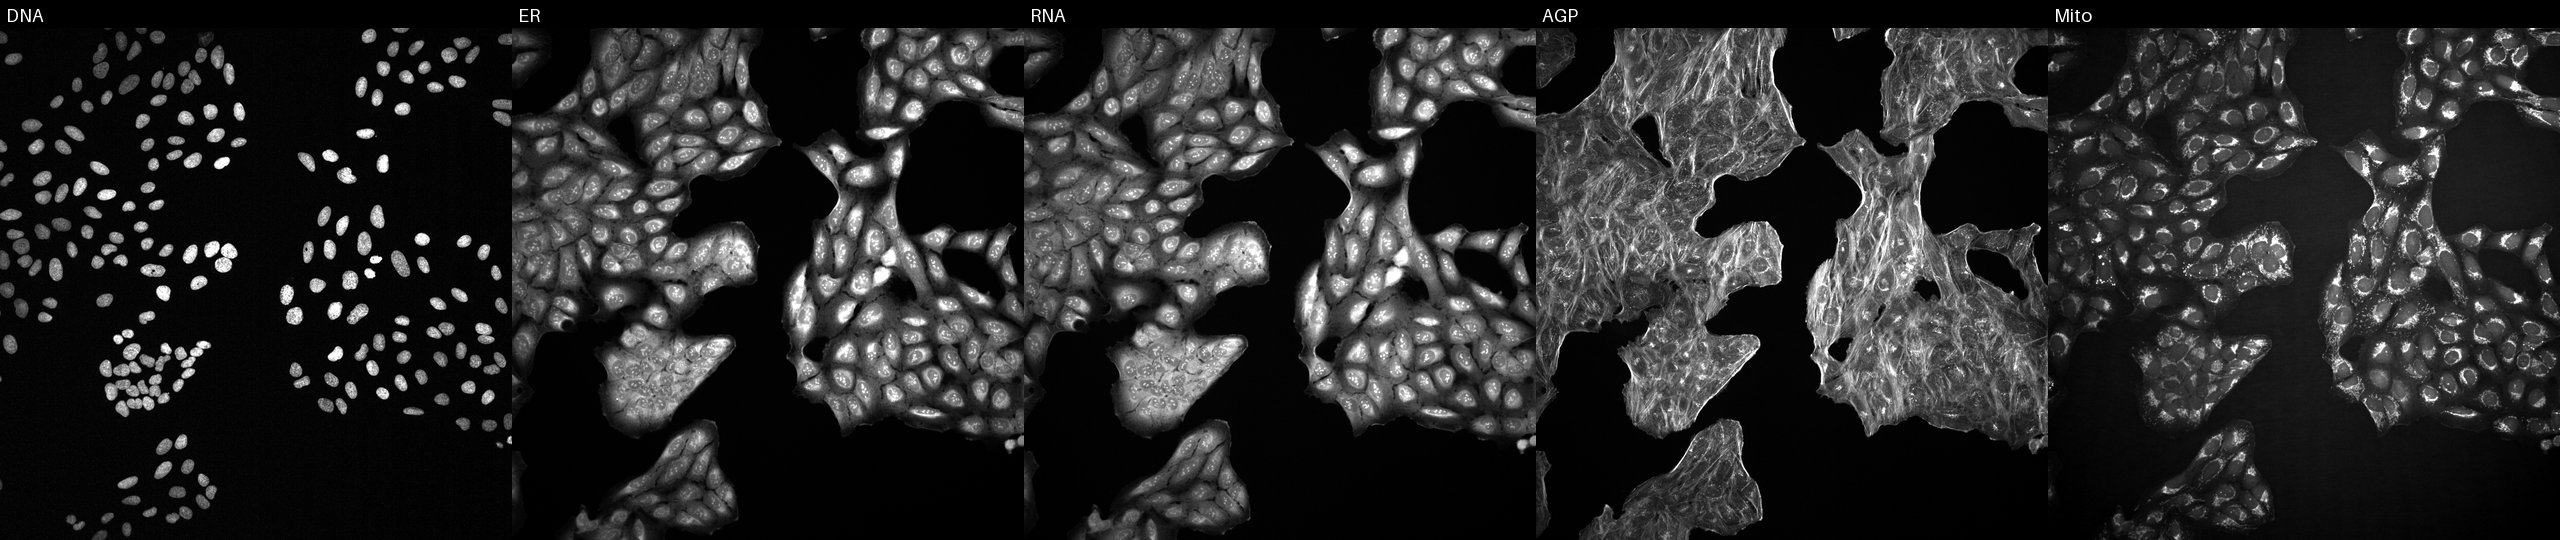
U2OS cells, Cell Painting assay, exposed to a small-molecule compound (JUMP id JCP2022_032081). From left to right: Hoechst 33342, concanavalin A, SYTO 14, phalloidin and WGA, MitoTracker. Each panel is percentile-stretched 16-bit fluorescence.